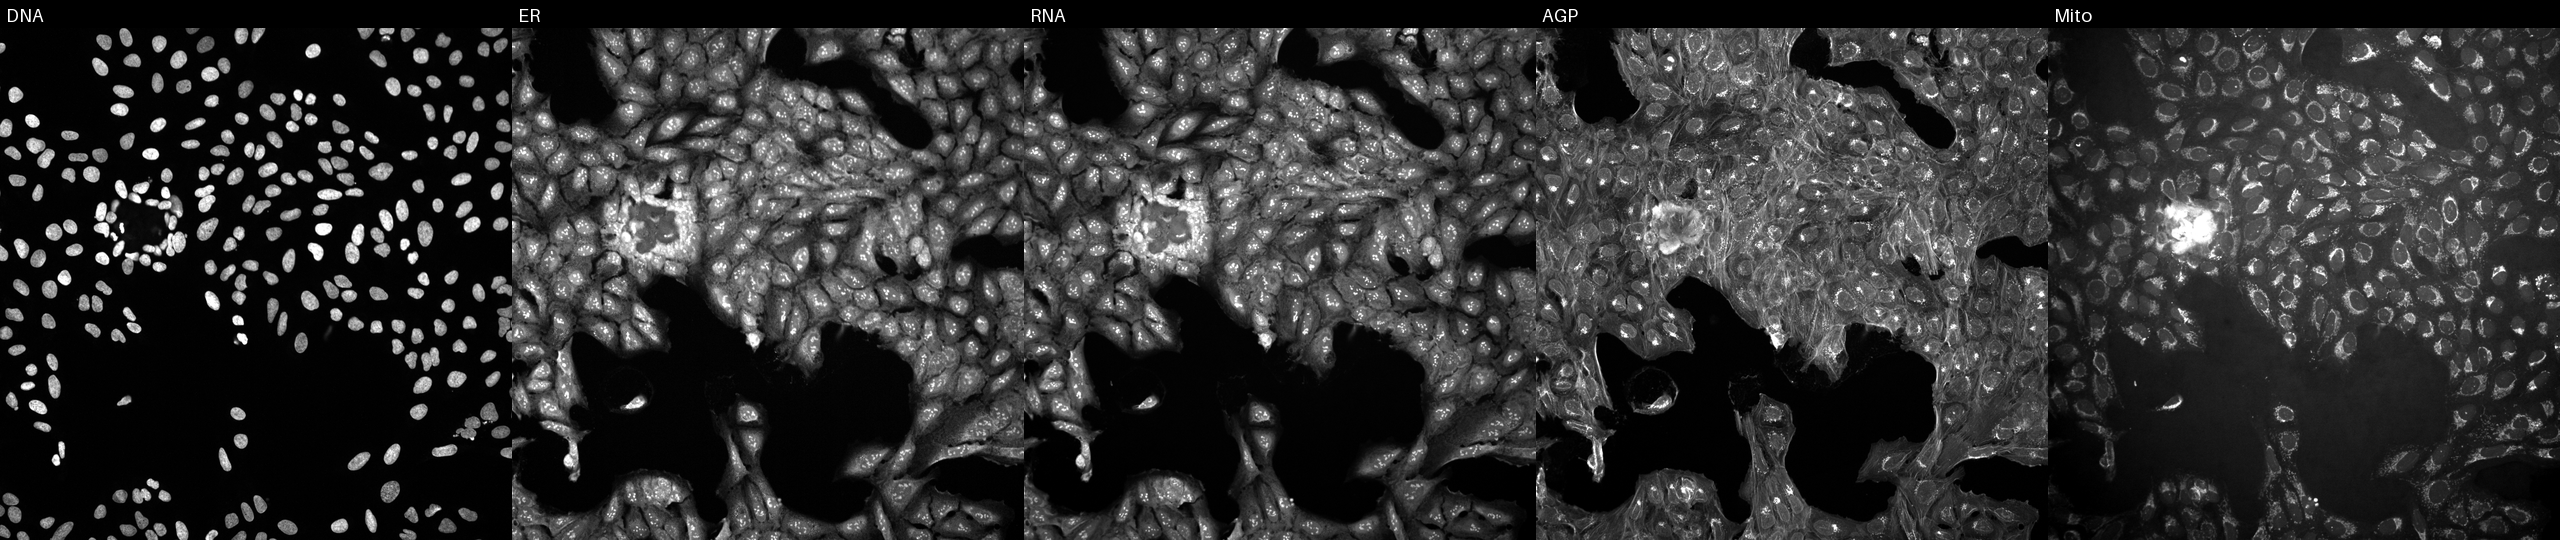
JUMP Cell Painting — COMPOUND plate. U2OS cells untreated (empty-well control) (JUMP id JCP2022_999999). Channels (left→right): Hoechst 33342, concanavalin A, SYTO 14, phalloidin and WGA, MitoTracker.